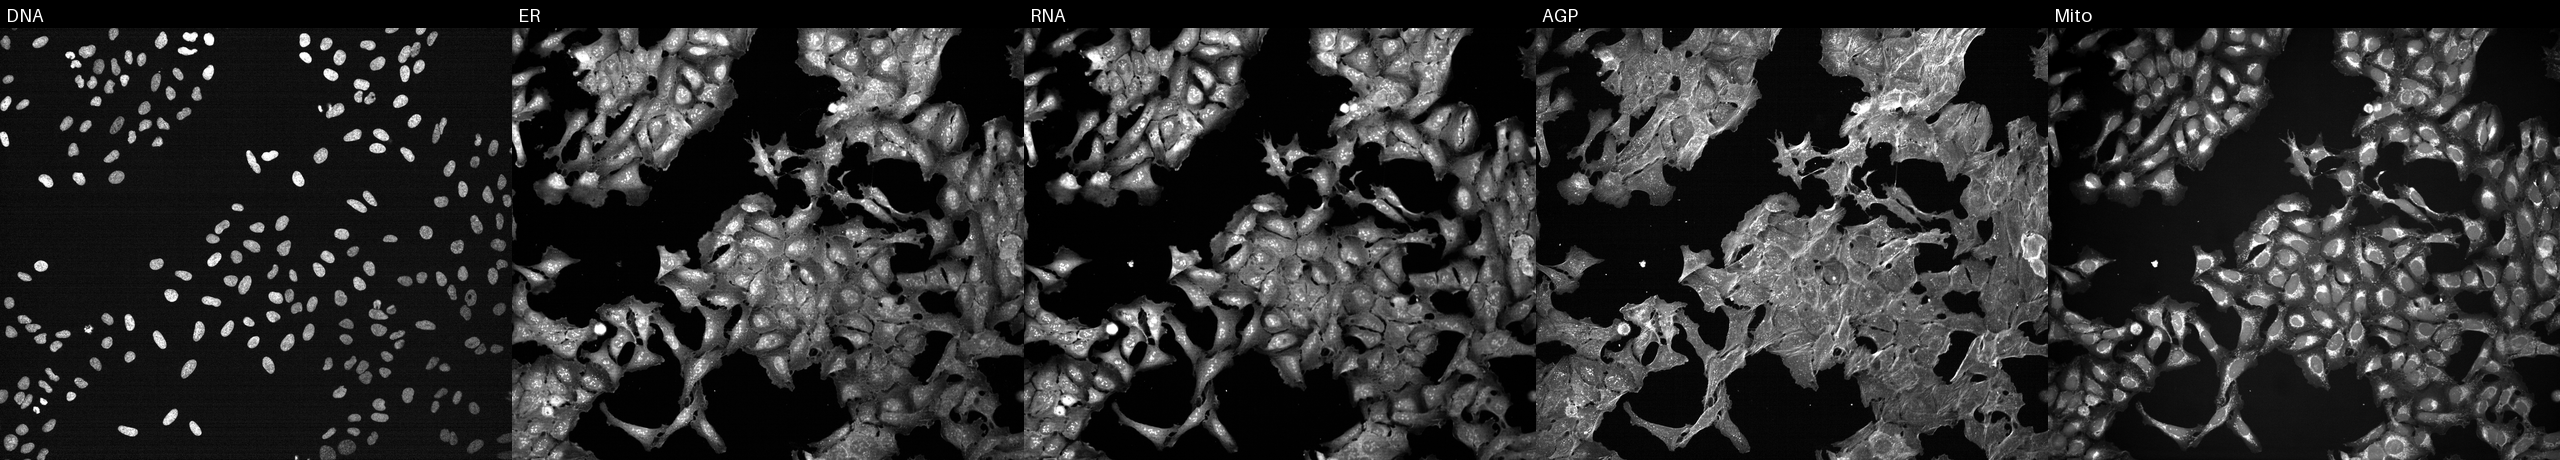
Panels show, left to right, DNA, ER, RNA, AGP, and Mito. U2OS osteosarcoma cells treated with DMSO vehicle only (negative control). Cell Painting assay, JUMP-CP dataset. Source 7, plate CP3-SC1-25, well I20.